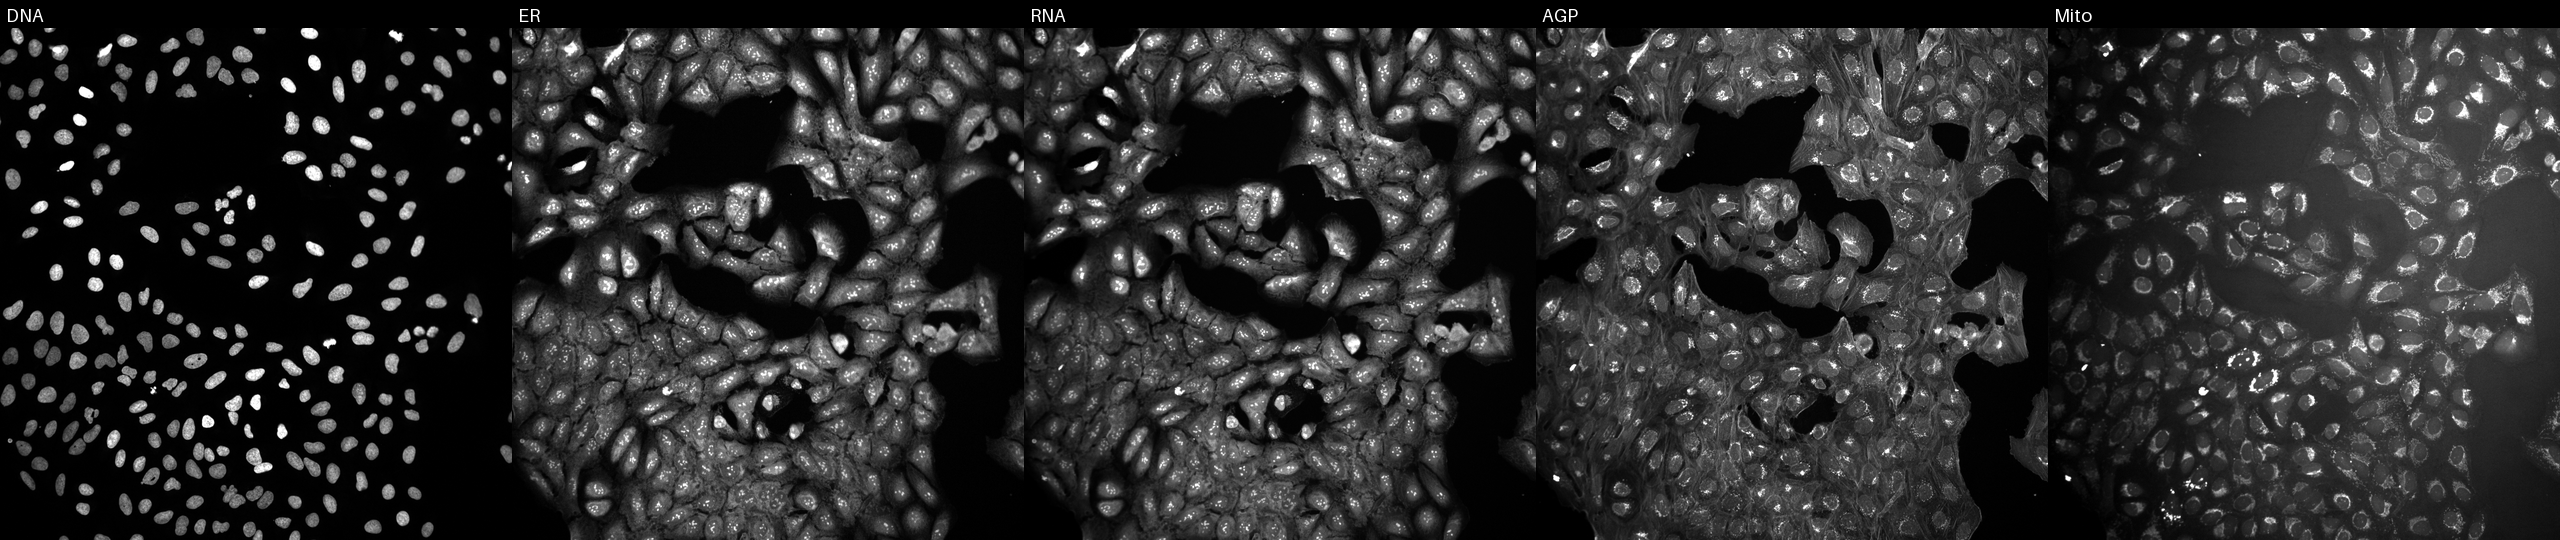
U2OS cells, Cell Painting assay, in an empty control well (no perturbation). Panels show, left to right, DNA (nuclei); ER (endoplasmic reticulum); RNA (nucleoli and cytoplasmic RNA); AGP (actin cytoskeleton, Golgi, and plasma membrane); Mito (mitochondria). Each panel is percentile-stretched 16-bit fluorescence. Source 10, plate Dest210531-152149, well F22.